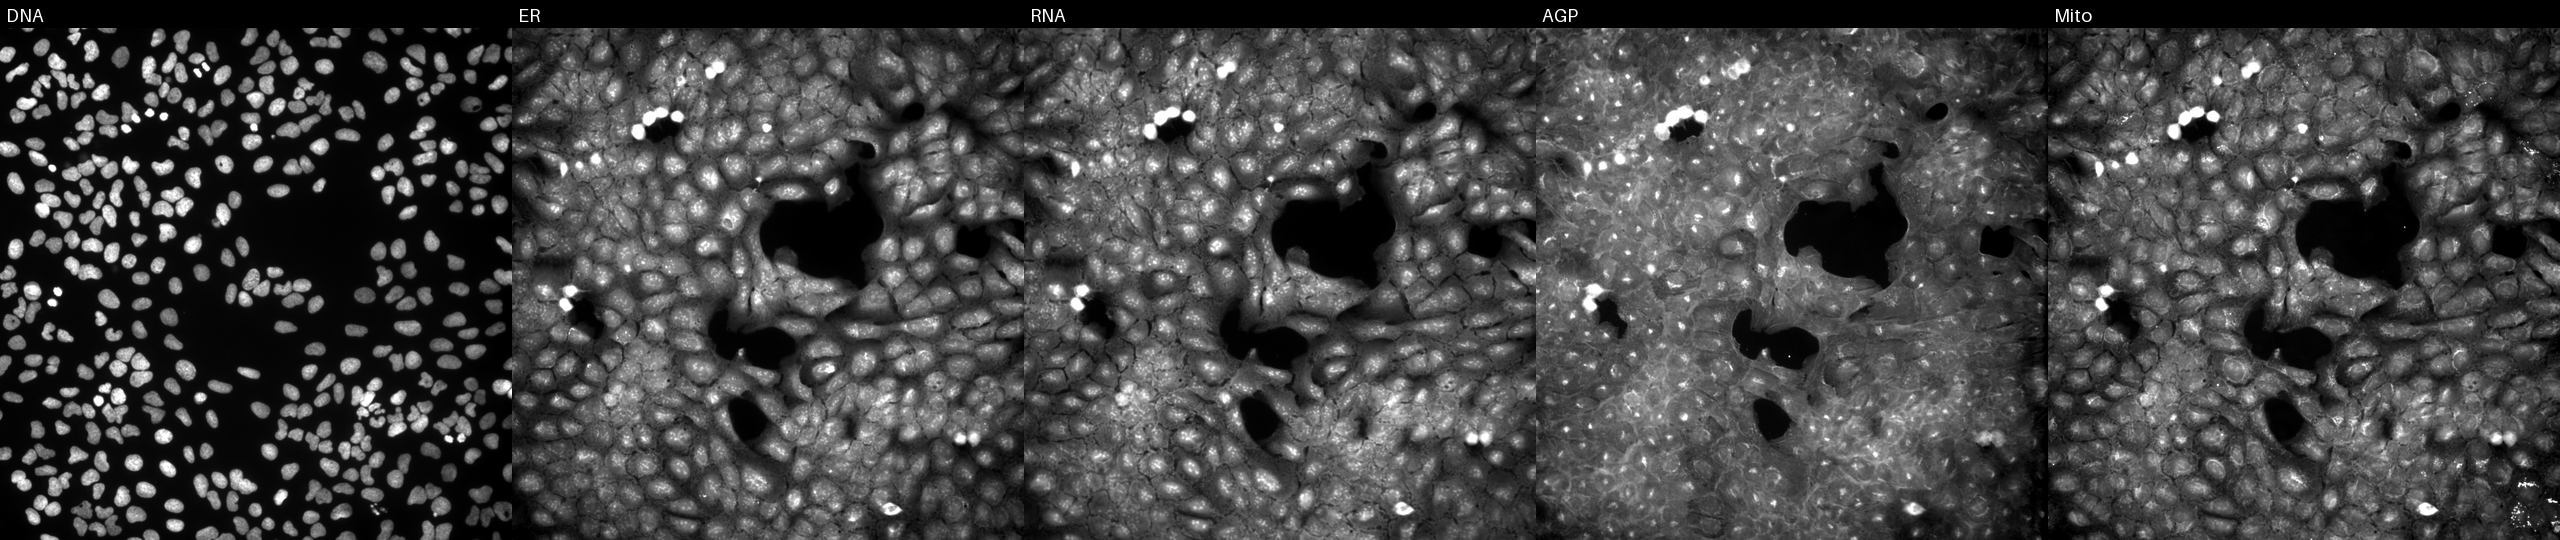
JUMP Cell Painting — COMPOUND plate. U2OS cells perturbed with a small-molecule compound (InChIKey JXJWUGYSTWEARC-UHFFFAOYSA-N) (JUMP id JCP2022_042747). The five panels, left to right, show DNA (nuclei); ER (endoplasmic reticulum); RNA (nucleoli and cytoplasmic RNA); AGP (actin cytoskeleton, Golgi, and plasma membrane); Mito (mitochondria). Source 9, plate GR00003382, well I31.